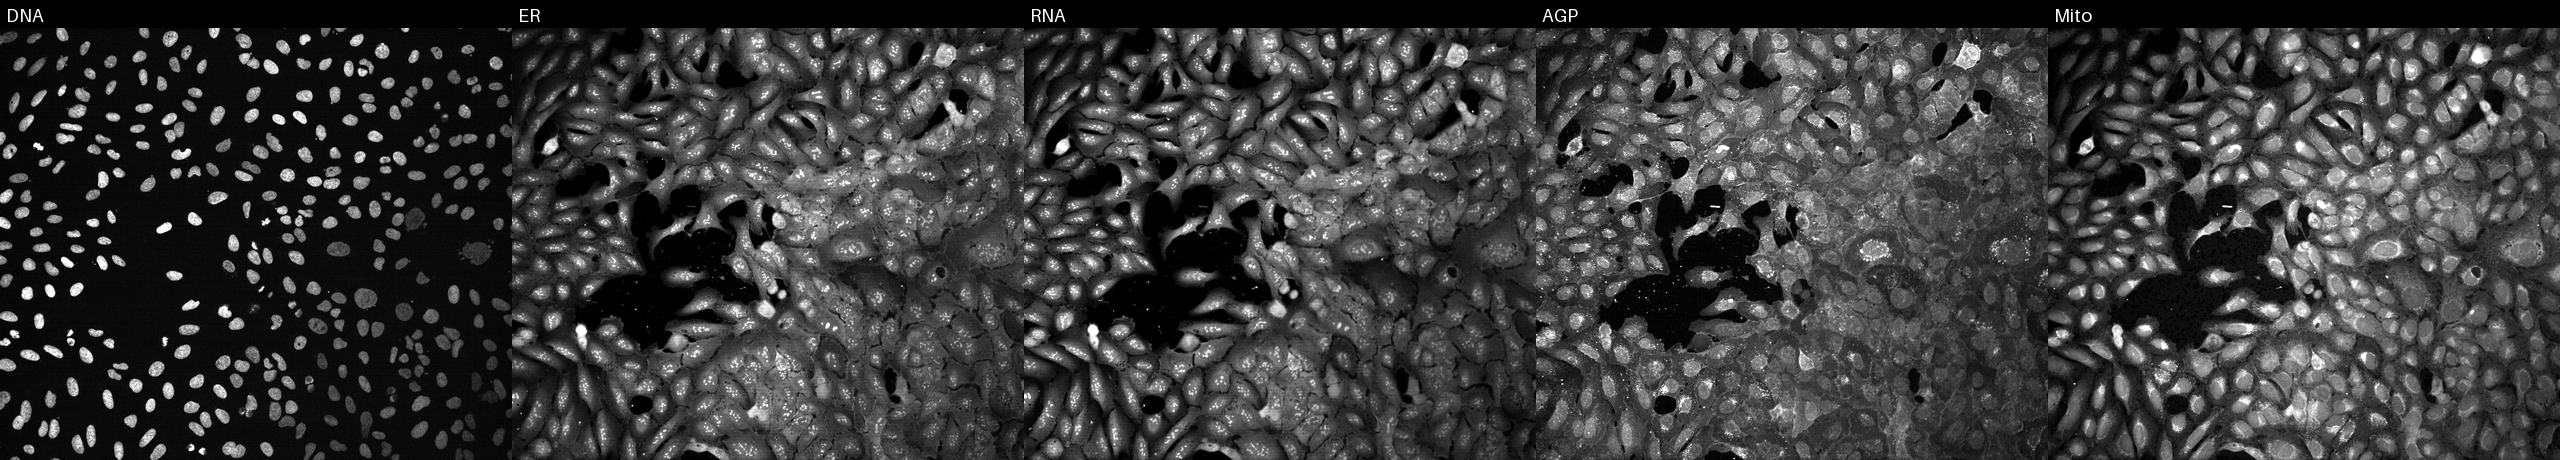
Panels show, left to right, DNA, ER, RNA, AGP, and Mito. U2OS osteosarcoma cells with KIF3A knocked out by CRISPR (JUMP id JCP2022_803681). Cell Painting assay, JUMP-CP dataset.